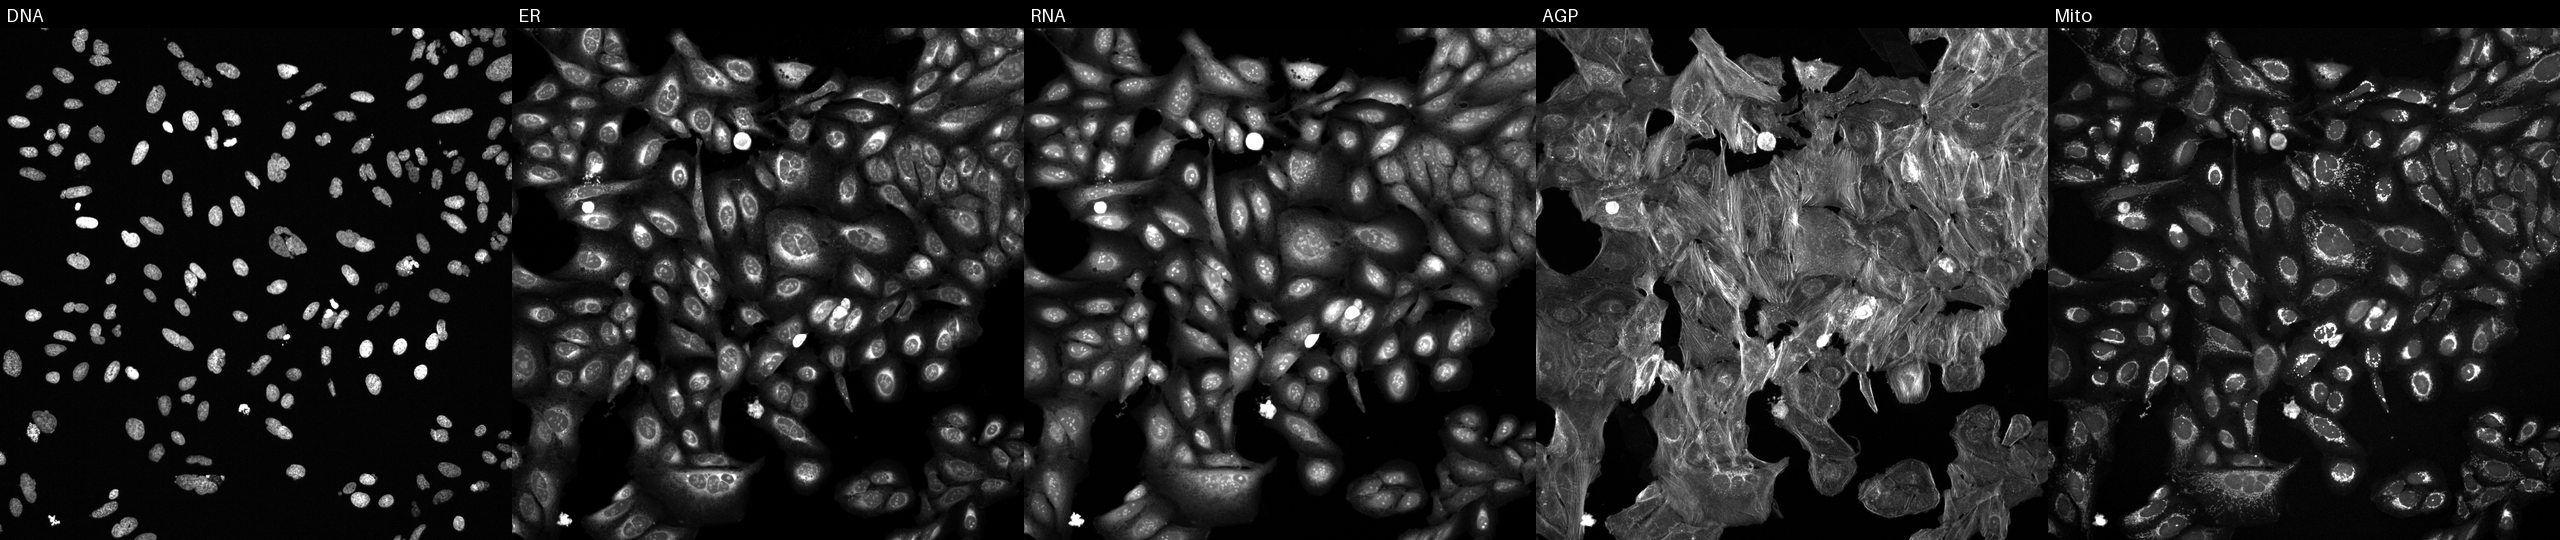
Channels (left→right): DNA, ER, RNA, AGP, and Mito. U2OS osteosarcoma cells perturbed with a small-molecule compound. Cell Painting assay, JUMP-CP dataset.